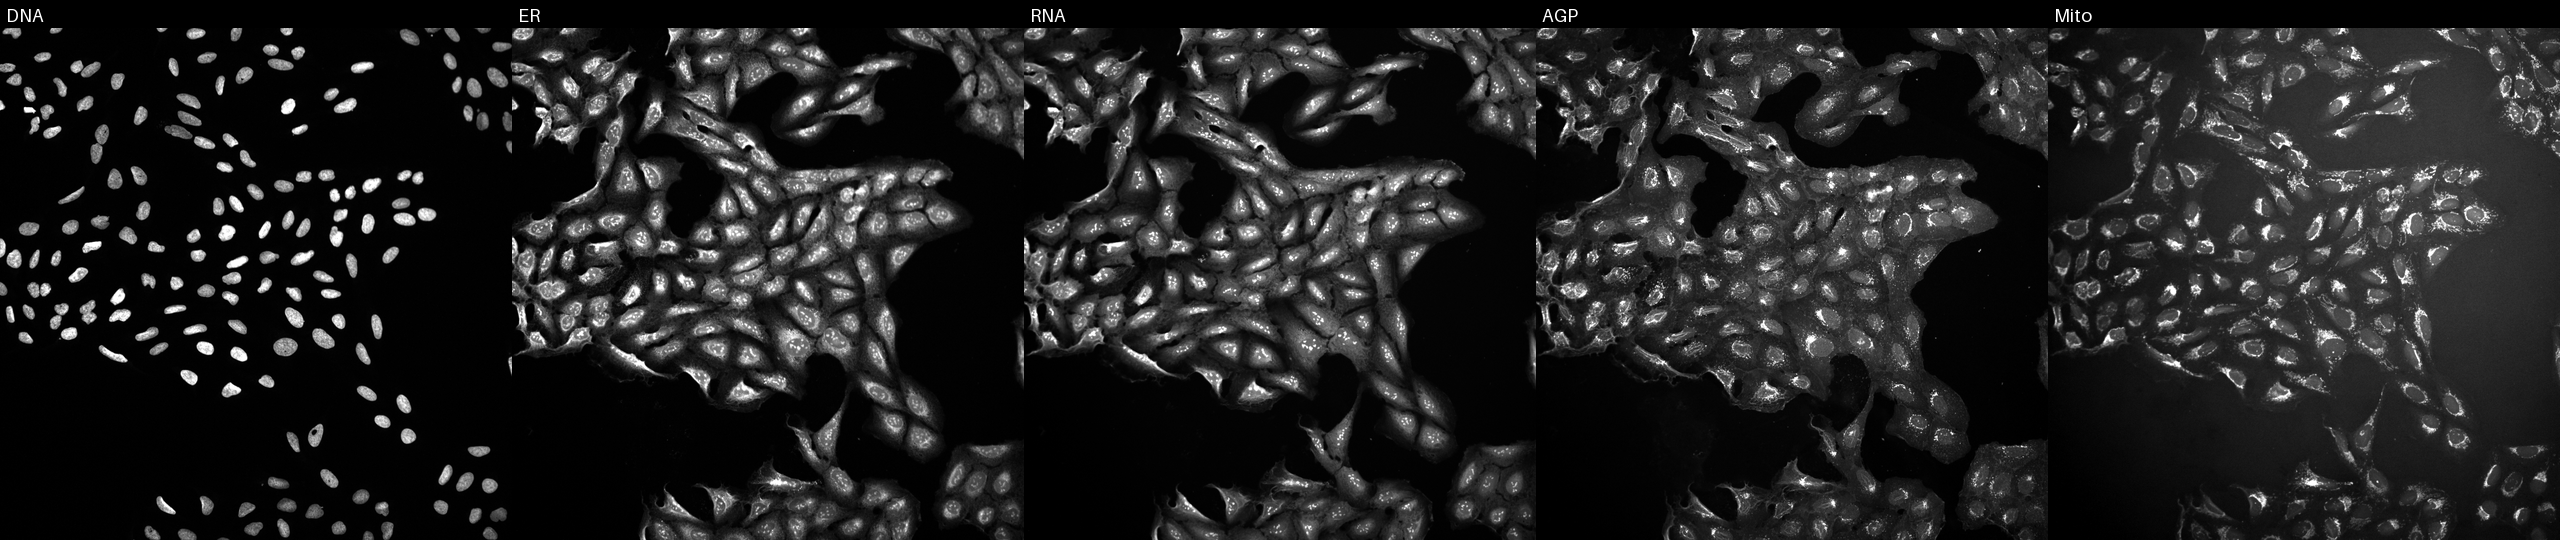
JUMP Cell Painting — TARGET2 plate. U2OS cells exposed to DMSO alone as a negative control. Panels show, left to right, Hoechst 33342, concanavalin A, SYTO 14, phalloidin and WGA, MitoTracker.